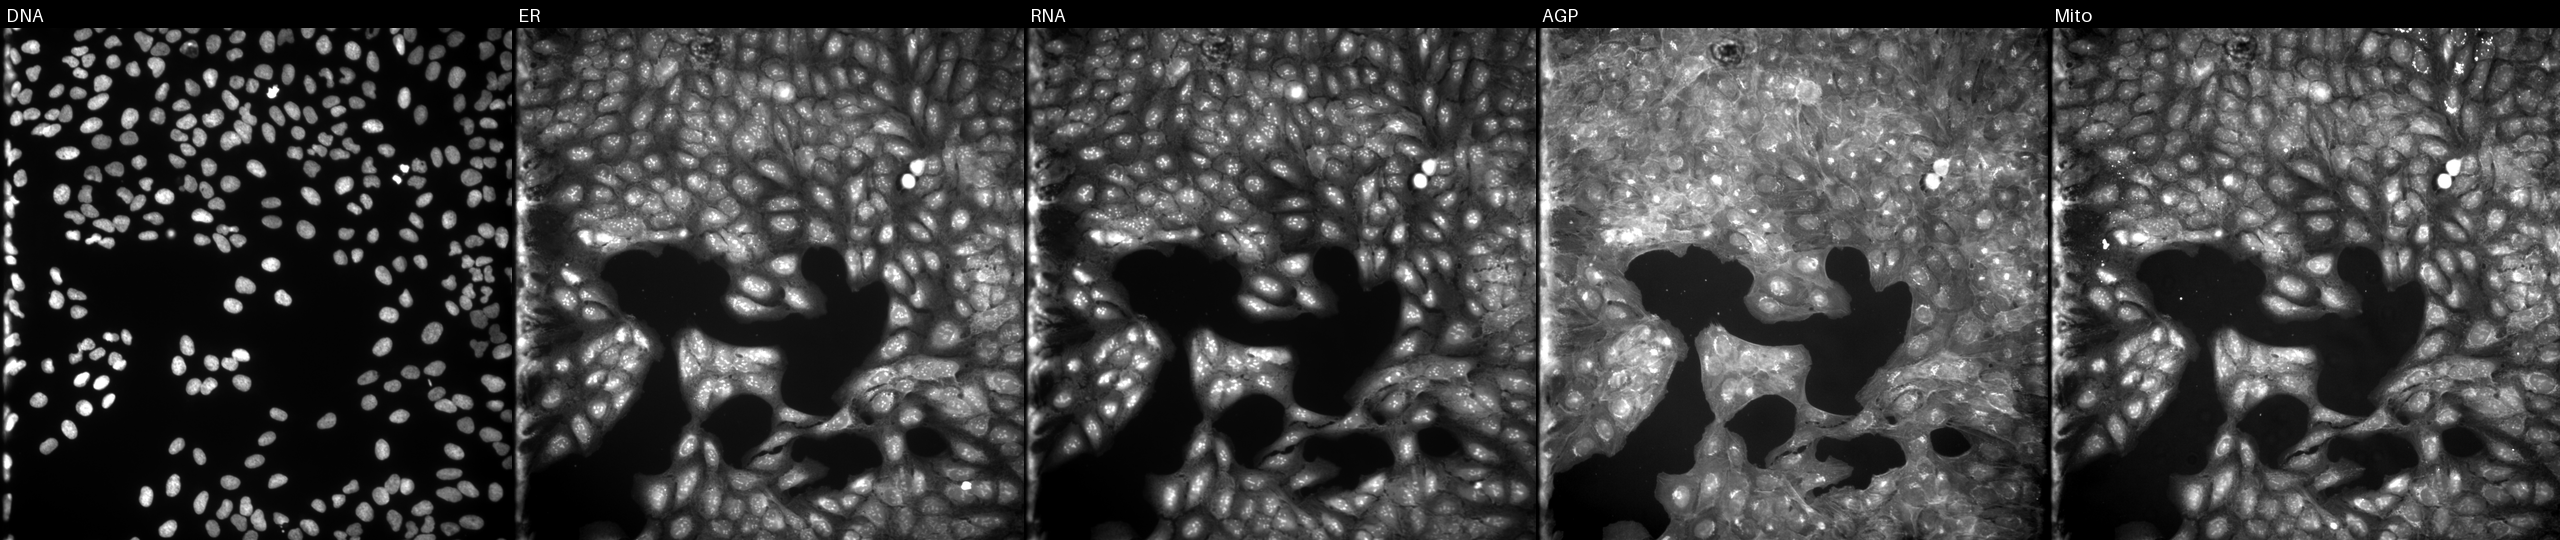
JUMP Cell Painting — COMPOUND plate. U2OS cells exposed to a small-molecule compound (InChIKey HCLJXIXIDZXOBL-UHFFFAOYSA-N). From left to right: DNA, ER, RNA, AGP, and Mito. Source 9, plate GR00003382, well E18.